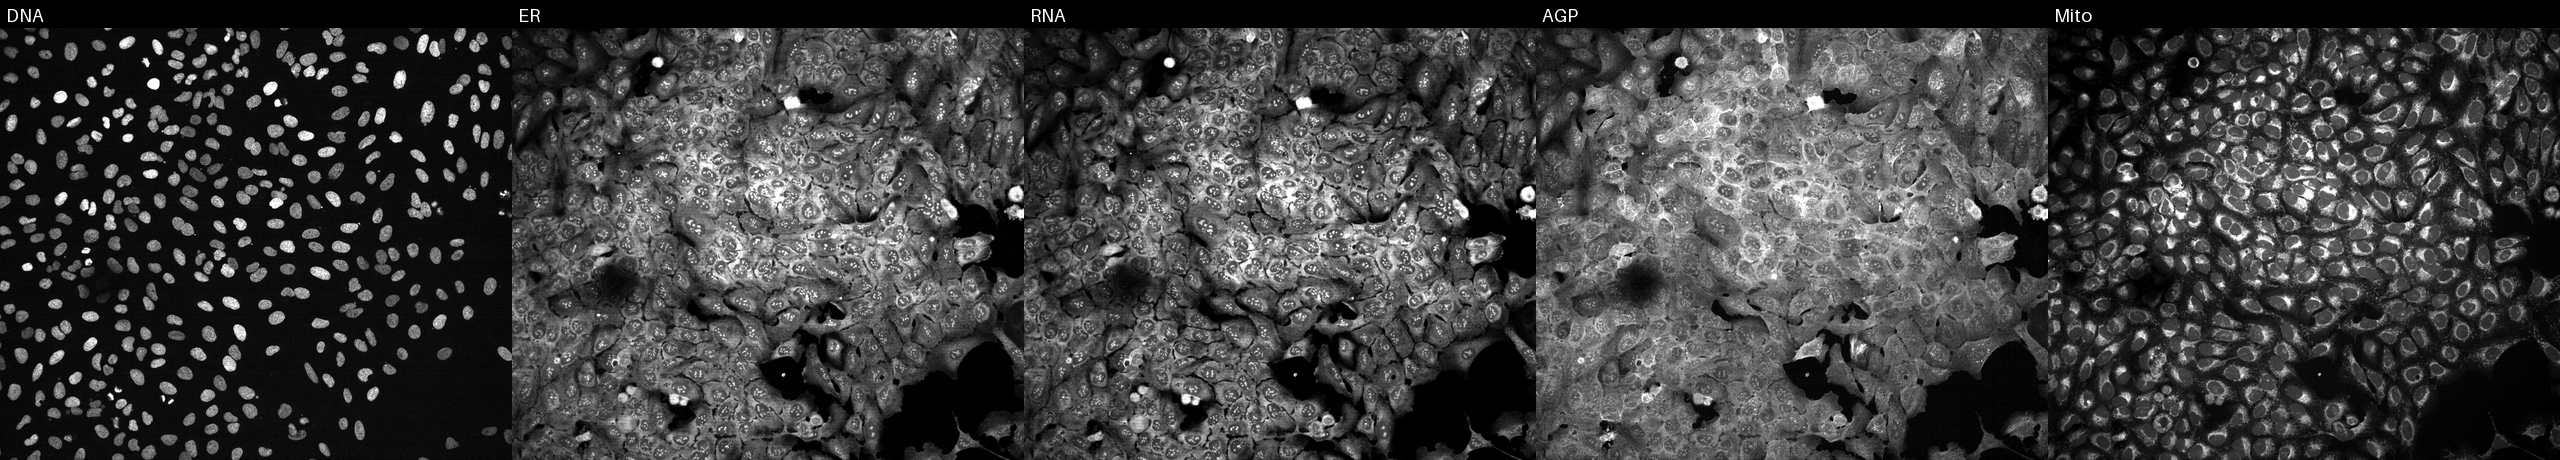
The five panels, left to right, show Hoechst 33342, concanavalin A, SYTO 14, phalloidin and WGA, MitoTracker. U2OS osteosarcoma cells following CRISPR knockout of MDH2 (JUMP id JCP2022_804087). Cell Painting assay, JUMP-CP dataset. Source 13, plate CP-CC9-R3-02, well M15.